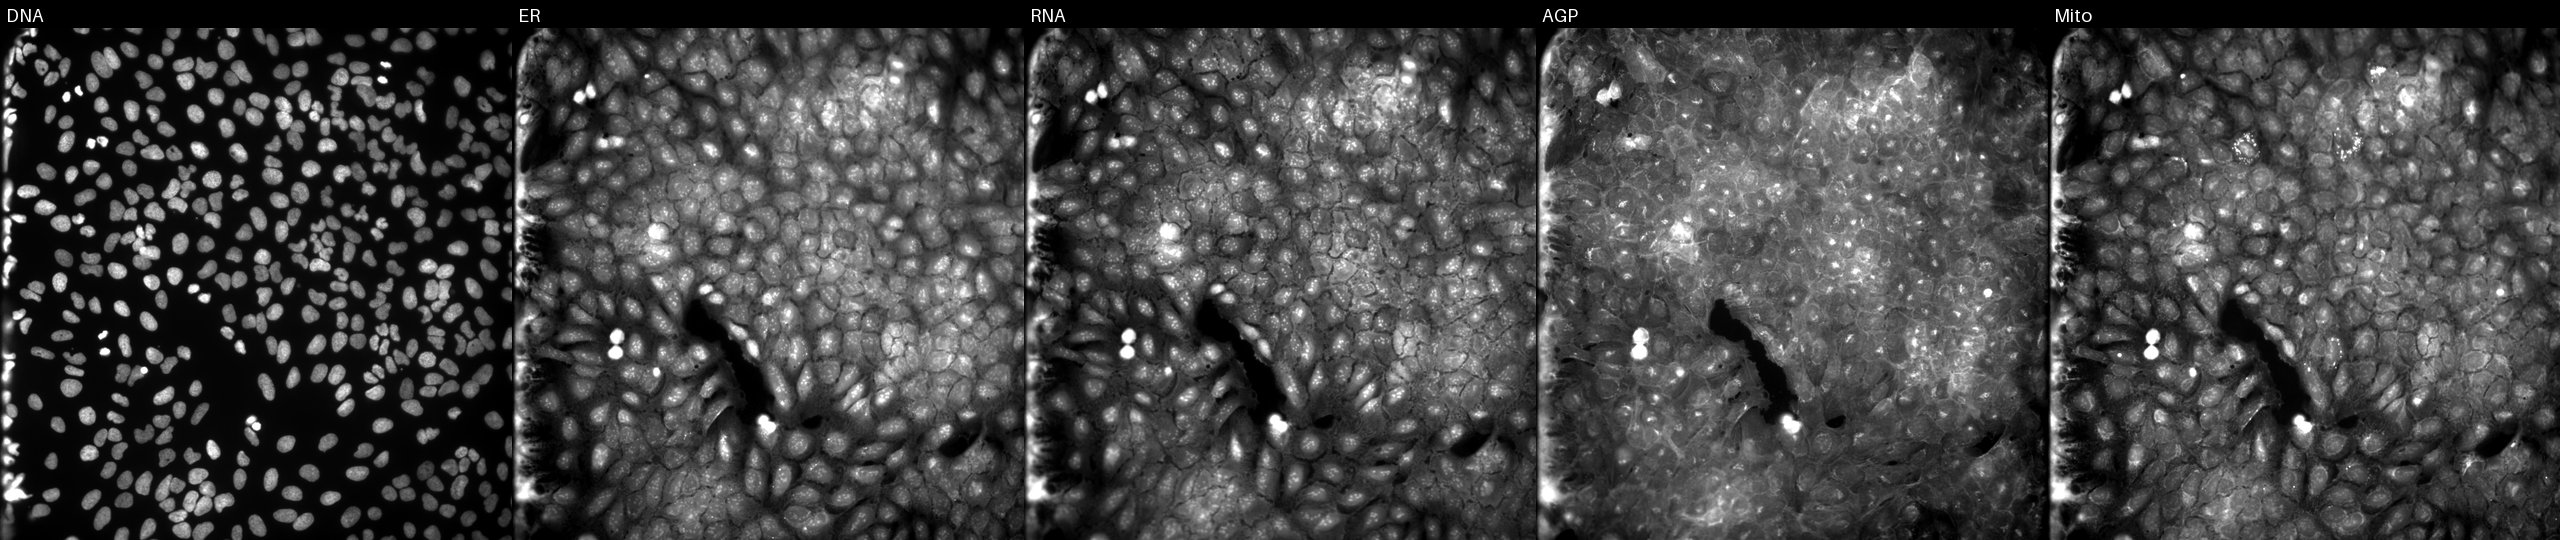
Five-channel Cell Painting image of U2OS cells treated with a small-molecule compound. Channels (left→right): Hoechst 33342, concanavalin A, SYTO 14, phalloidin and WGA, MitoTracker.